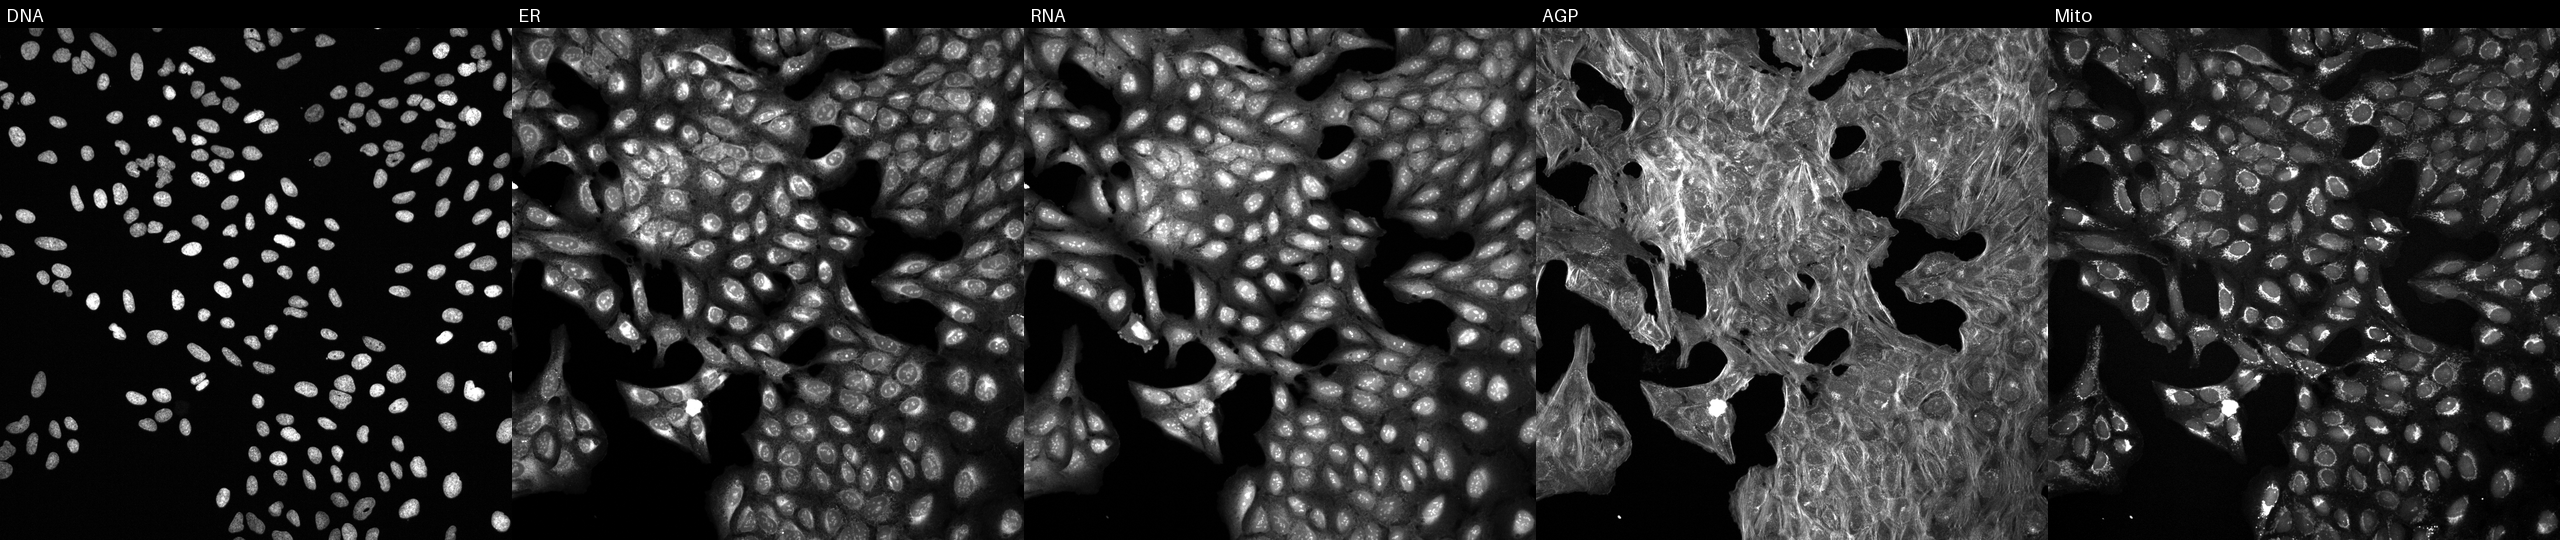
From left to right: DNA (nuclei); ER (endoplasmic reticulum); RNA (nucleoli and cytoplasmic RNA); AGP (actin cytoskeleton, Golgi, and plasma membrane); Mito (mitochondria). U2OS osteosarcoma cells exposed to a small-molecule compound (JUMP id JCP2022_094143). Cell Painting assay, JUMP-CP dataset. Source 6, plate 110000293083, well D17.